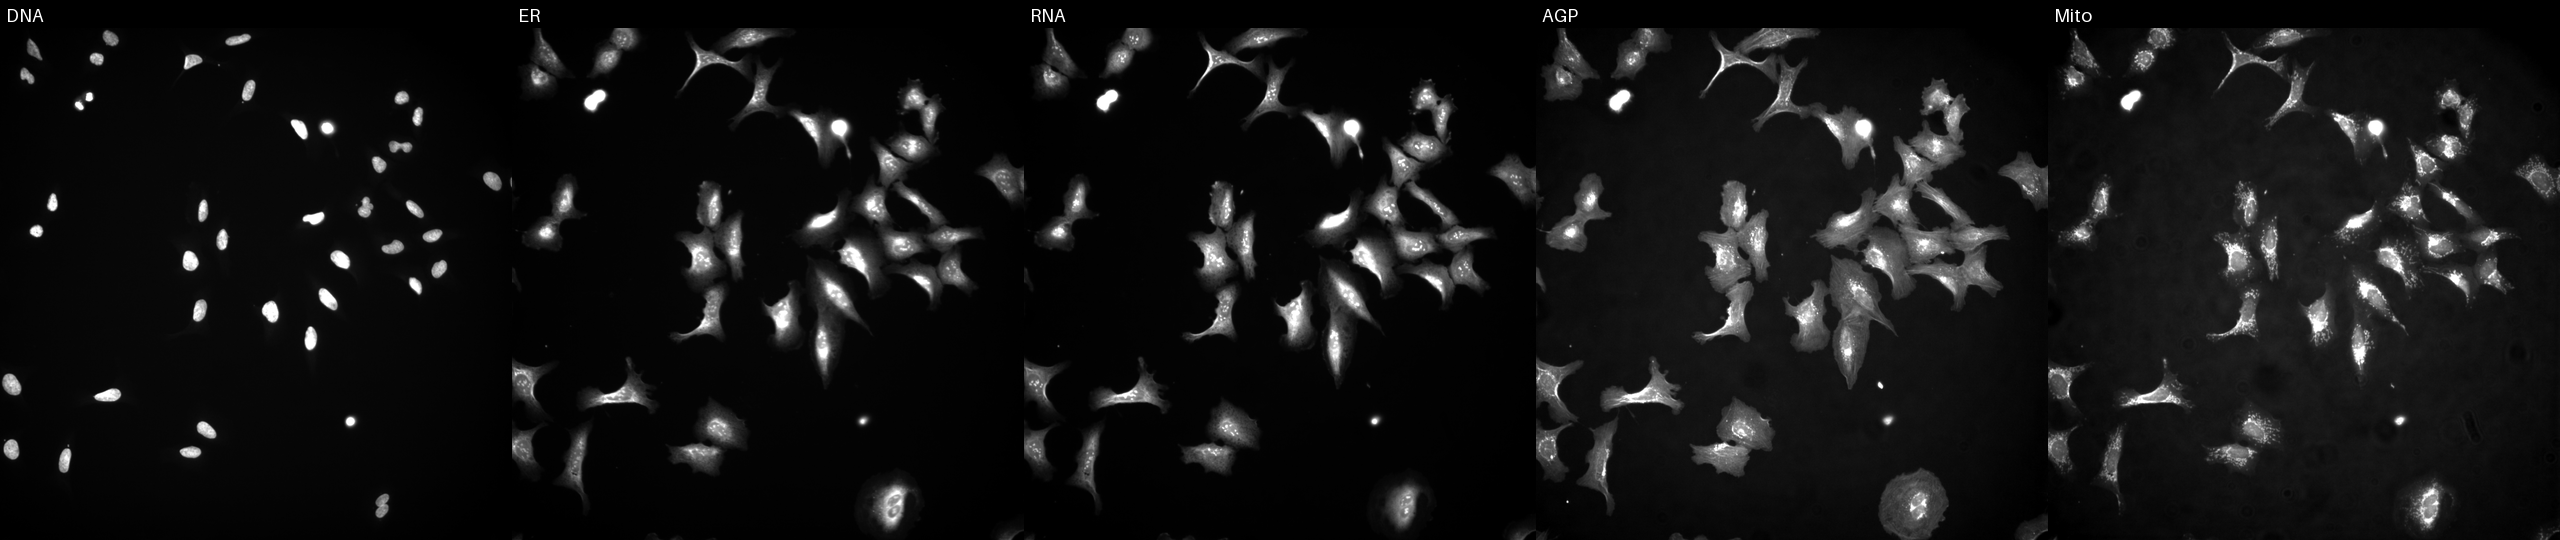
This image strip shows the five Cell Painting channels for a single field of U2OS cells expressing LacZ (ORF negative control) (JUMP id JCP2022_915131). The five panels, left to right, show Hoechst 33342, concanavalin A, SYTO 14, phalloidin and WGA, MitoTracker. Source 4, plate BR00124787, well K13.